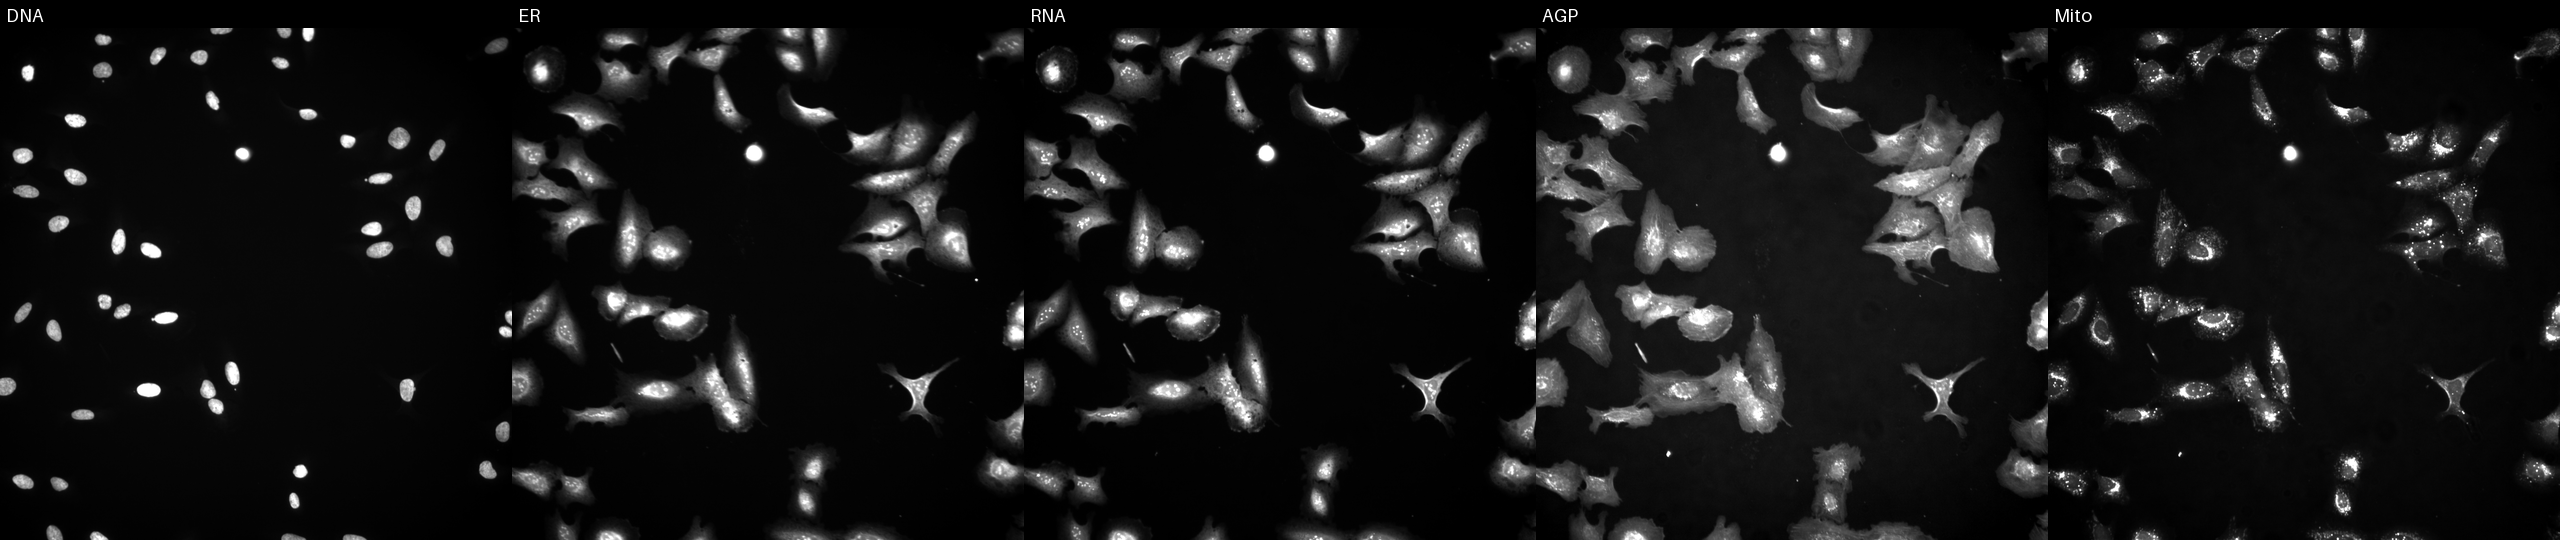
High-content fluorescence microscopy (Cell Painting). Cell line: U2OS. Perturbation: with BCAT2 overexpressed (ORF). From left to right: Hoechst 33342, concanavalin A, SYTO 14, phalloidin and WGA, MitoTracker.